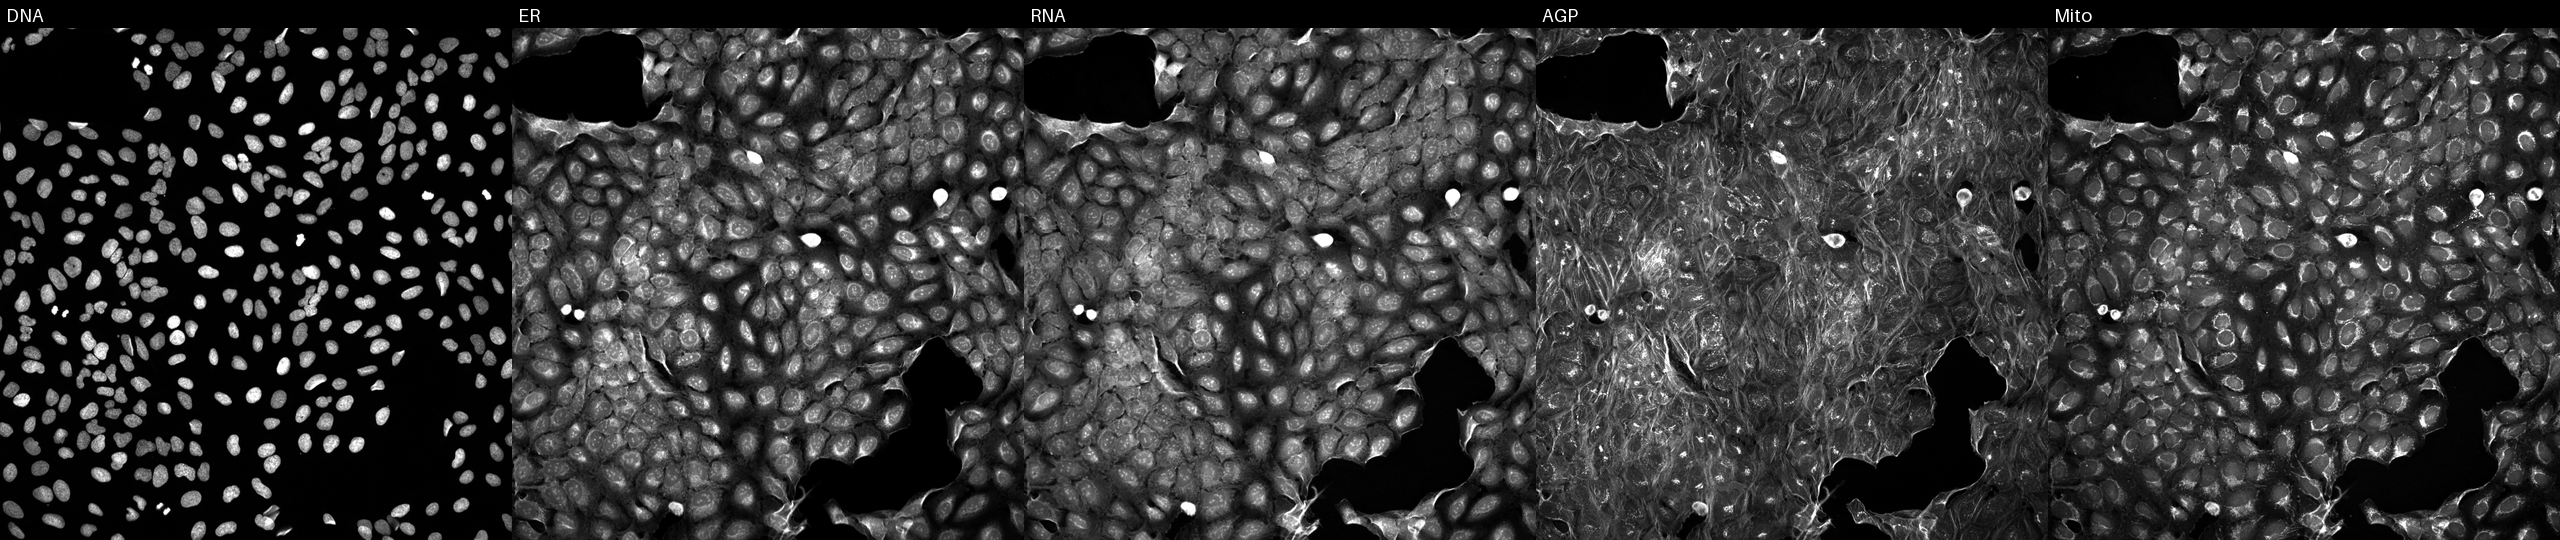
High-content fluorescence microscopy (Cell Painting). Cell line: U2OS. Perturbation: perturbed with a small-molecule compound (InChIKey DTGLZDAWLRGWQN-UHFFFAOYSA-N). From left to right: Hoechst 33342, concanavalin A, SYTO 14, phalloidin and WGA, MitoTracker.